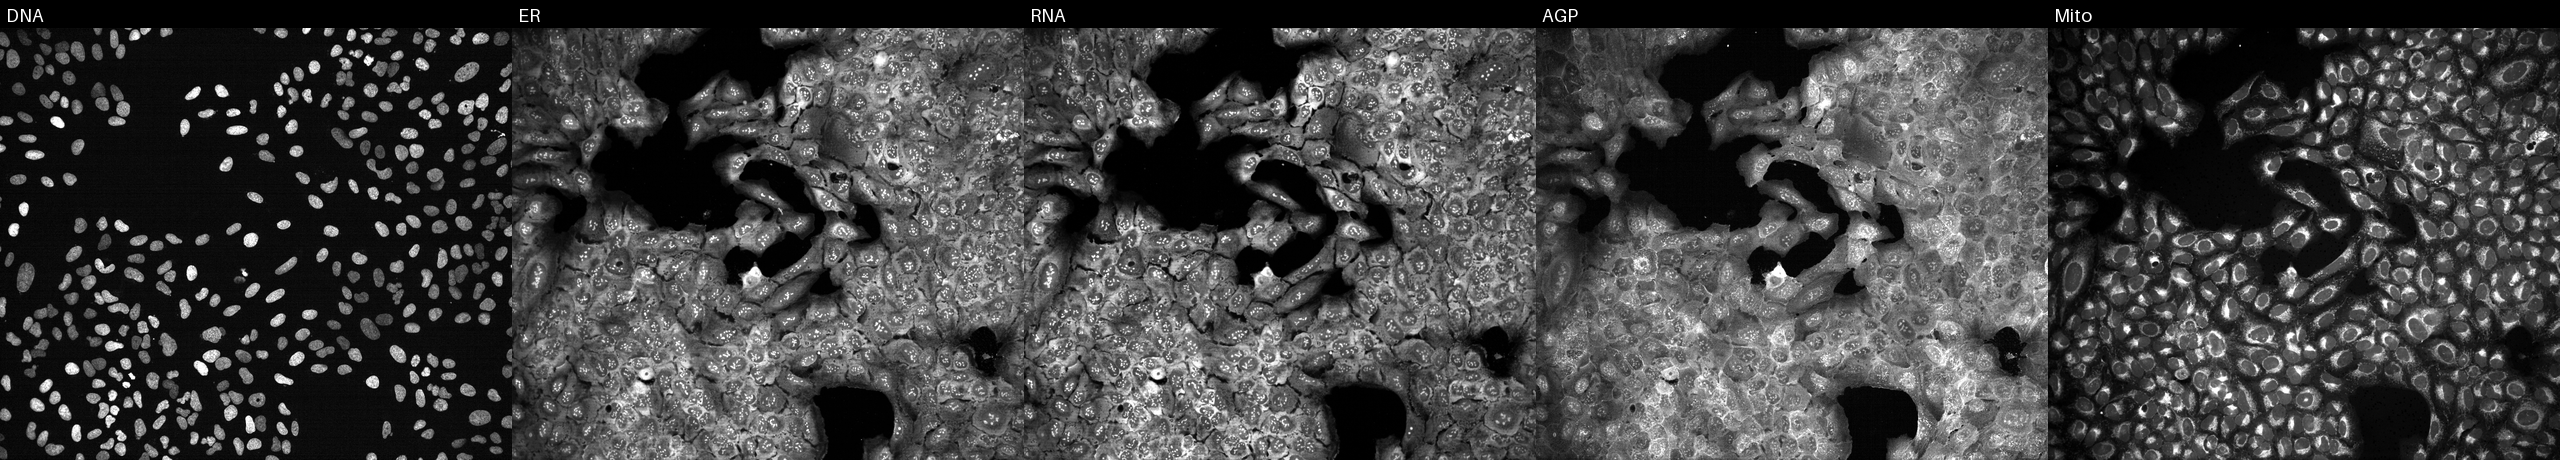
Five-channel Cell Painting image of U2OS cells following CRISPR knockout of HLA-B (JUMP id JCP2022_803121). Panels show, left to right, Hoechst 33342, concanavalin A, SYTO 14, phalloidin and WGA, MitoTracker.